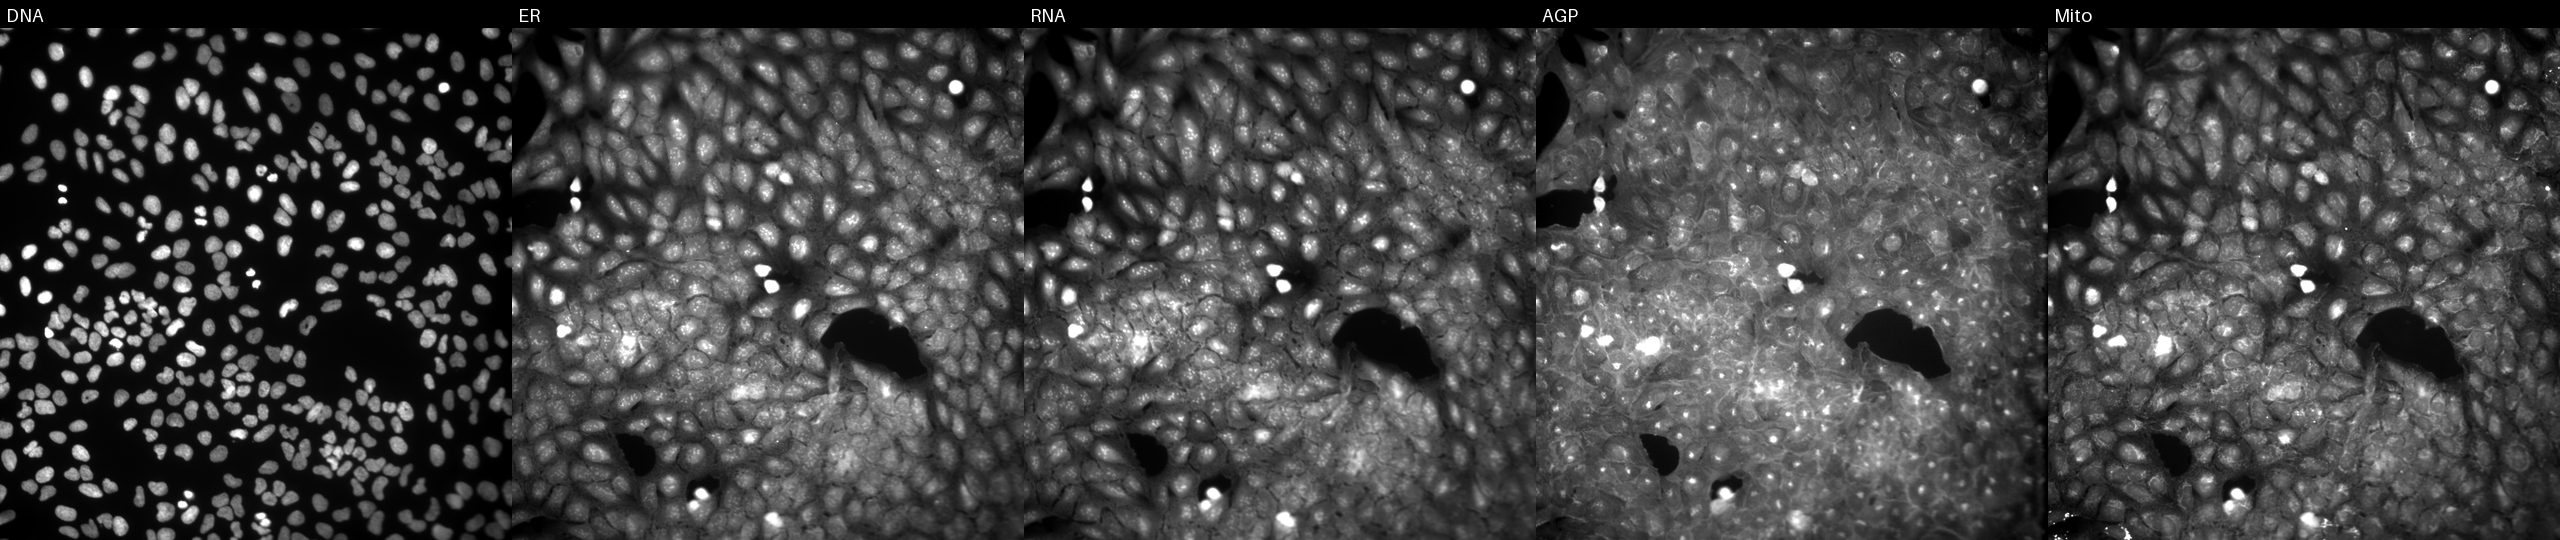
High-content fluorescence microscopy (Cell Painting). Cell line: U2OS. Perturbation: perturbed with a small-molecule compound. Panels show, left to right, DNA (nuclei); ER (endoplasmic reticulum); RNA (nucleoli and cytoplasmic RNA); AGP (actin cytoskeleton, Golgi, and plasma membrane); Mito (mitochondria). Source 9, plate GR00003381, well AC38.